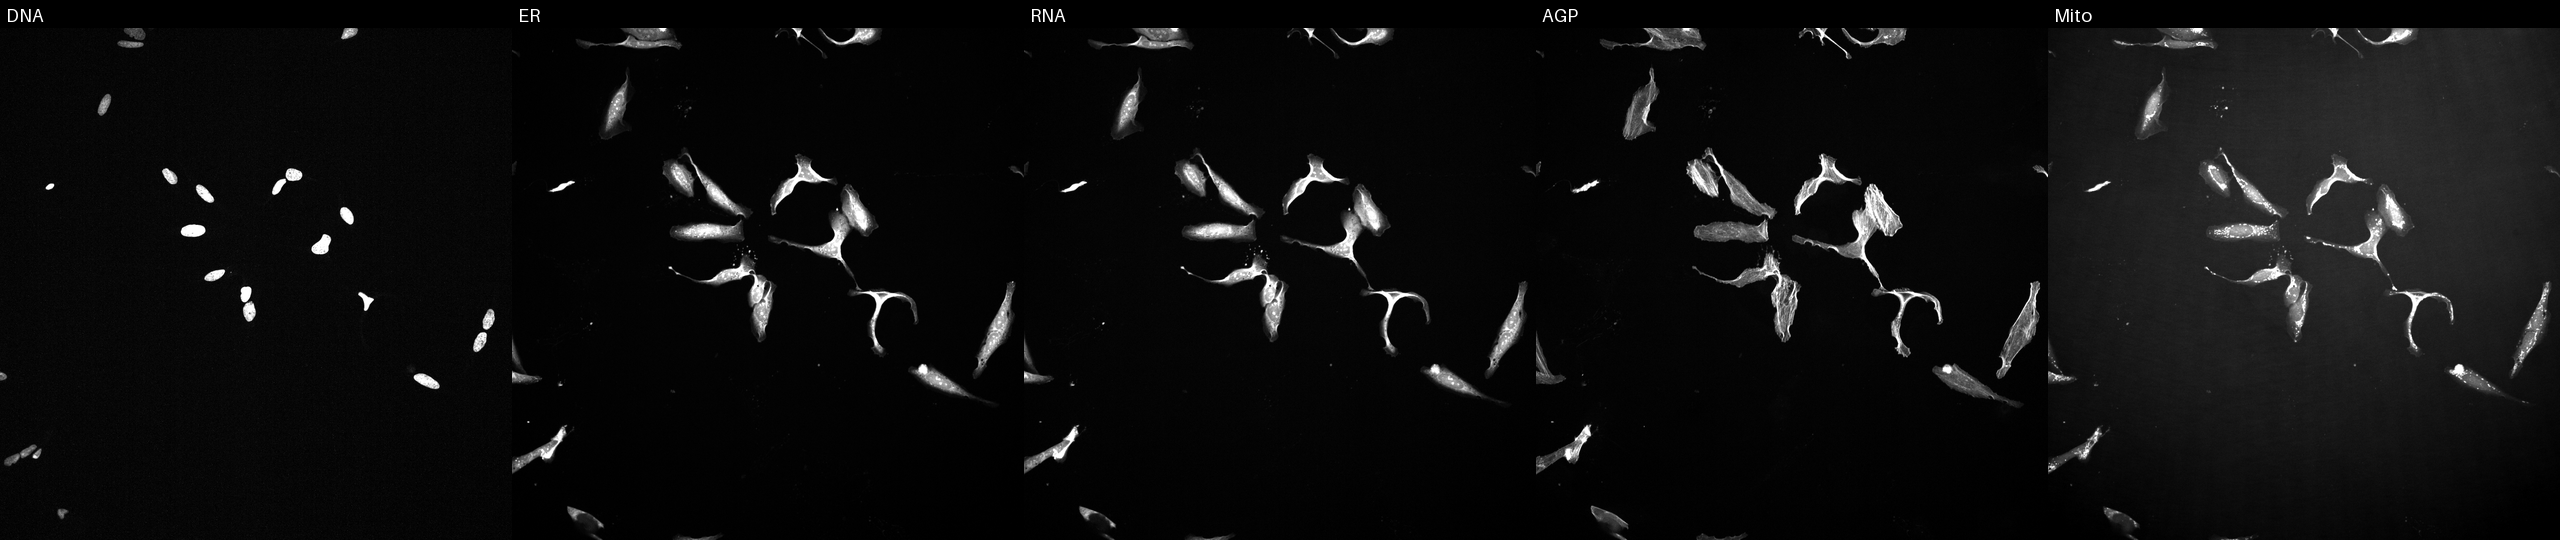
Channels (left→right): DNA, ER, RNA, AGP, and Mito. U2OS osteosarcoma cells treated with a small-molecule compound (InChIKey YKJYKKNCCRKFSL-UHFFFAOYSA-N). Cell Painting assay, JUMP-CP dataset.